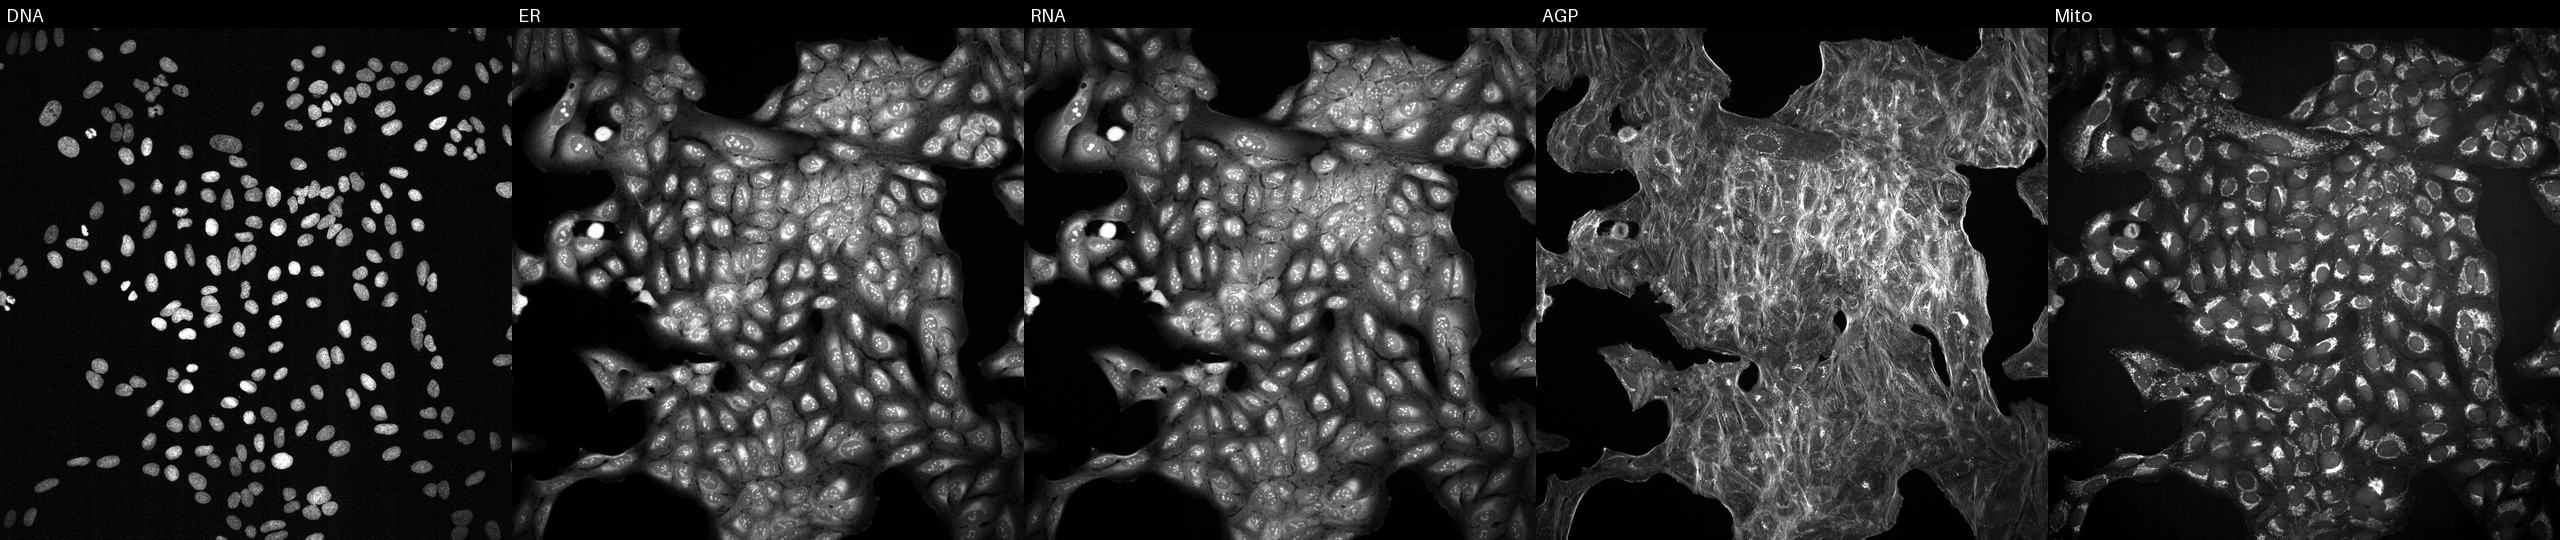
JUMP Cell Painting — TARGET2 plate. U2OS cells treated with DMSO vehicle only (negative control). Channels (left→right): Hoechst 33342, concanavalin A, SYTO 14, phalloidin and WGA, MitoTracker.